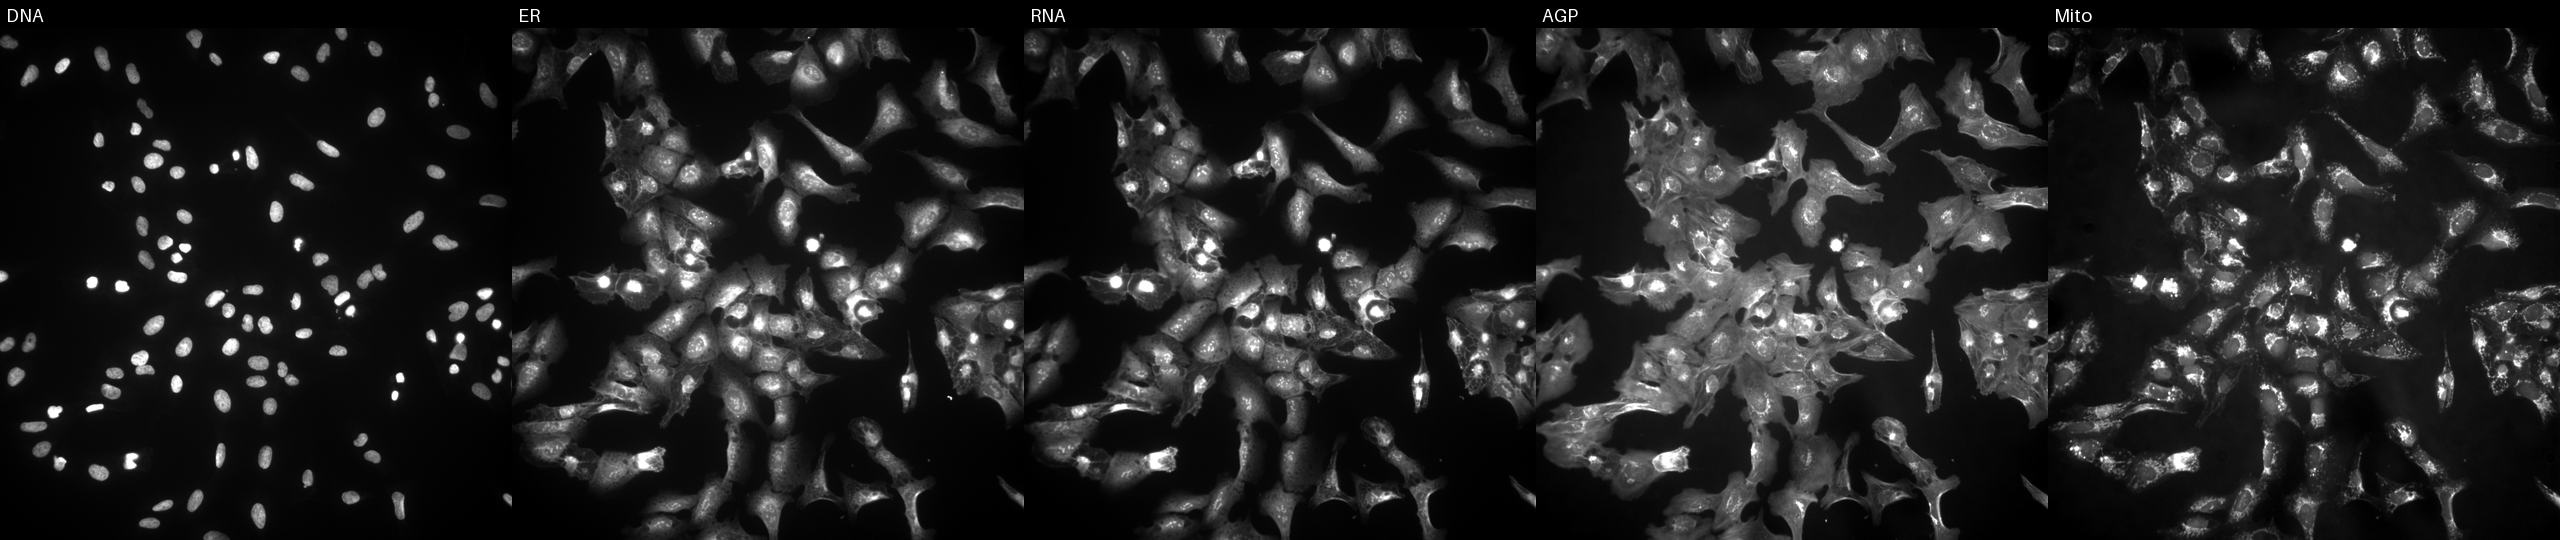
This image strip shows the five Cell Painting channels for a single field of U2OS cells transduced with an ORF construct for KCND1. From left to right: DNA, ER, RNA, AGP, and Mito. Source 4, plate BR00123506, well K20.